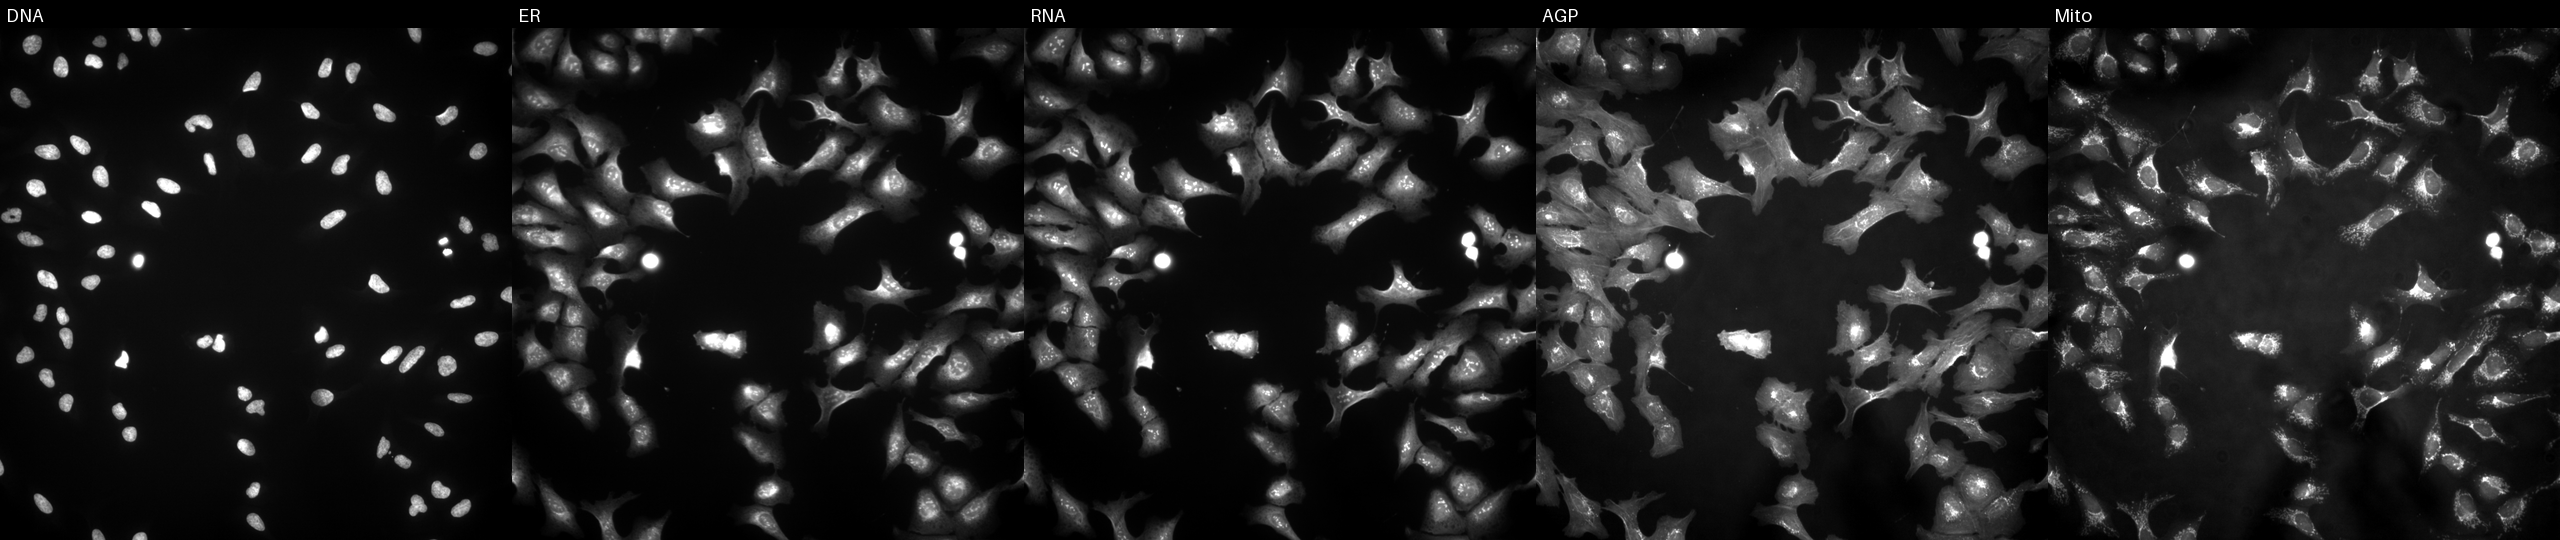
The five panels, left to right, show DNA, ER, RNA, AGP, and Mito. U2OS osteosarcoma cells overexpressing KRT7 via ORF transduction. Cell Painting assay, JUMP-CP dataset. Source 4, plate BR00123506, well K05.